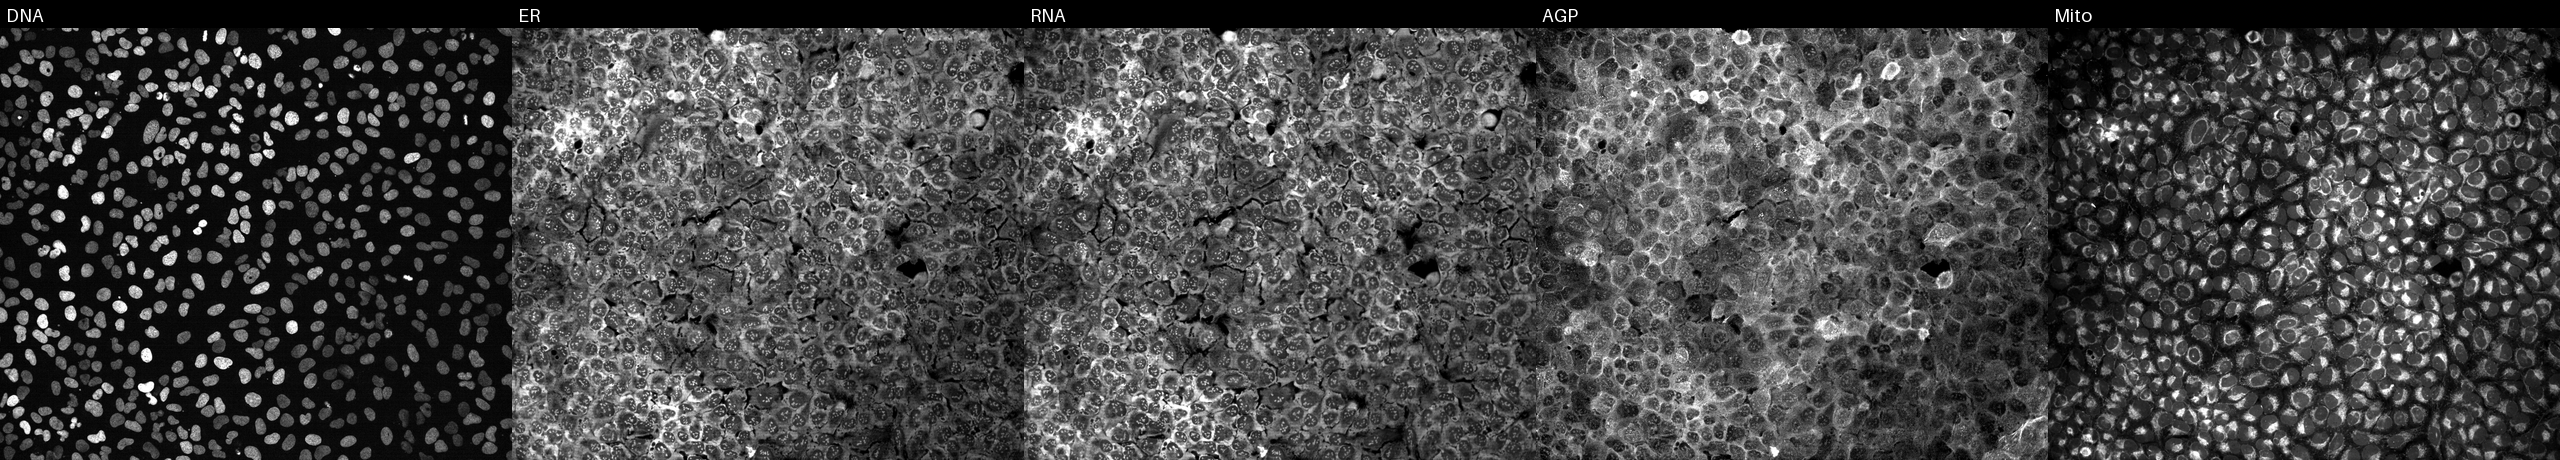
This image strip shows the five Cell Painting channels for a single field of U2OS cells following CRISPR knockout of DNASE1L3 (JUMP id JCP2022_801873). Panels show, left to right, DNA (nuclei); ER (endoplasmic reticulum); RNA (nucleoli and cytoplasmic RNA); AGP (actin cytoskeleton, Golgi, and plasma membrane); Mito (mitochondria).